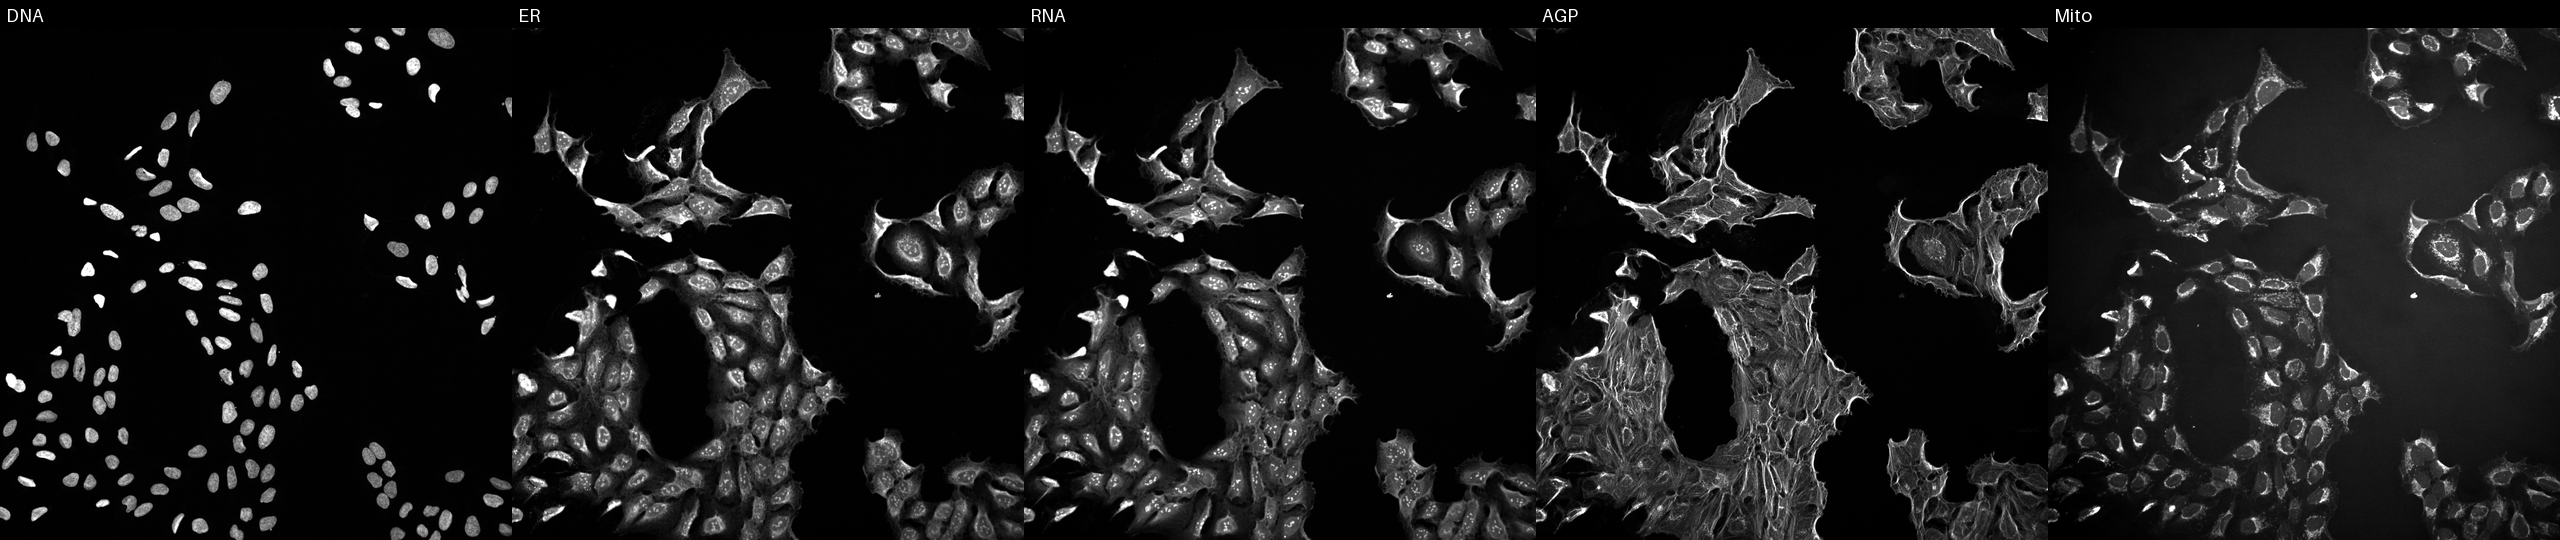
JUMP Cell Painting — TARGET2 plate. U2OS cells exposed to a small-molecule compound. The five panels, left to right, show DNA (nuclei); ER (endoplasmic reticulum); RNA (nucleoli and cytoplasmic RNA); AGP (actin cytoskeleton, Golgi, and plasma membrane); Mito (mitochondria).